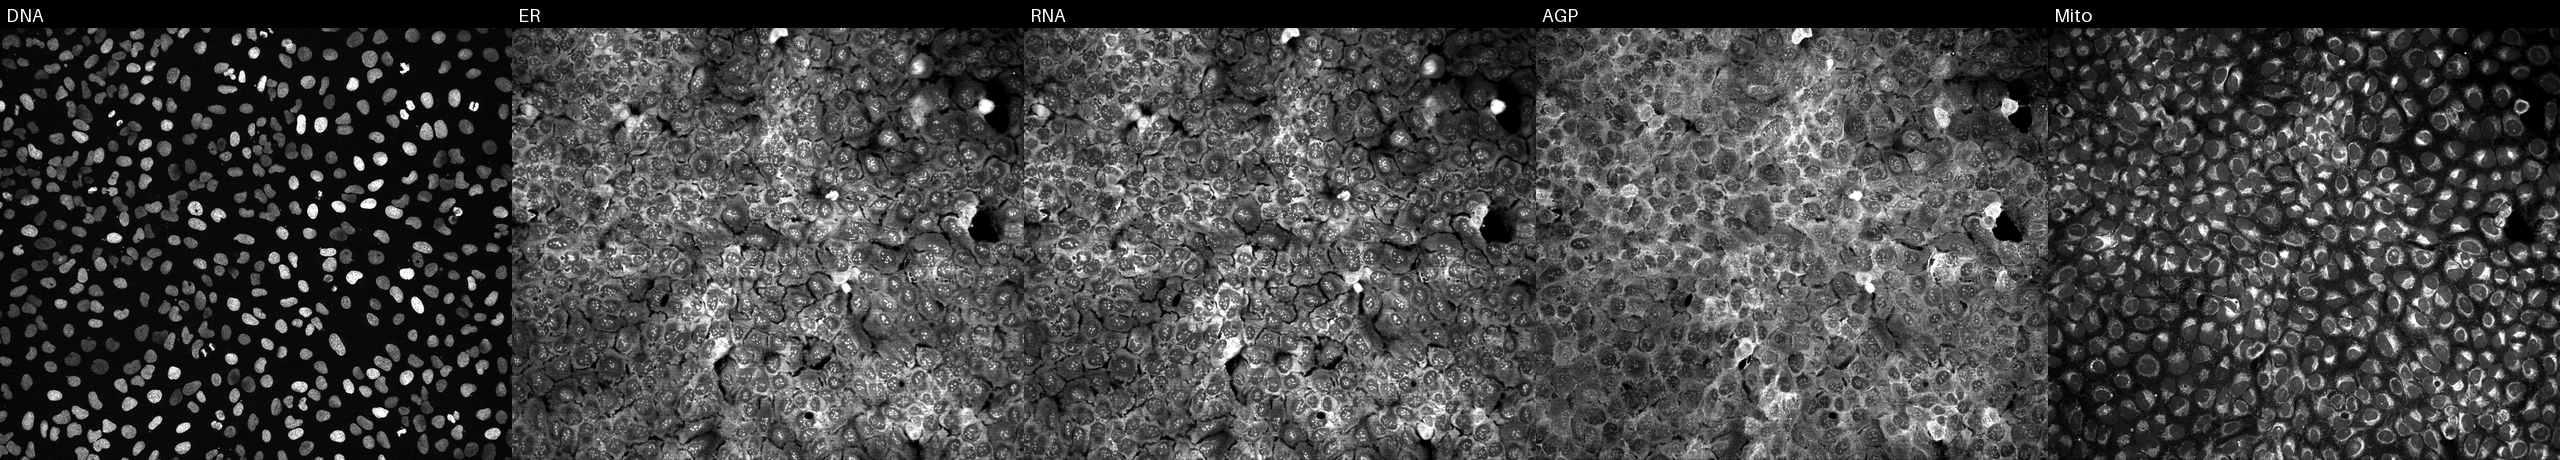
This image strip shows the five Cell Painting channels for a single field of U2OS cells with MTFMT knocked out by CRISPR. From left to right: DNA, ER, RNA, AGP, and Mito. Source 13, plate CP-CC9-R3-01, well H09.